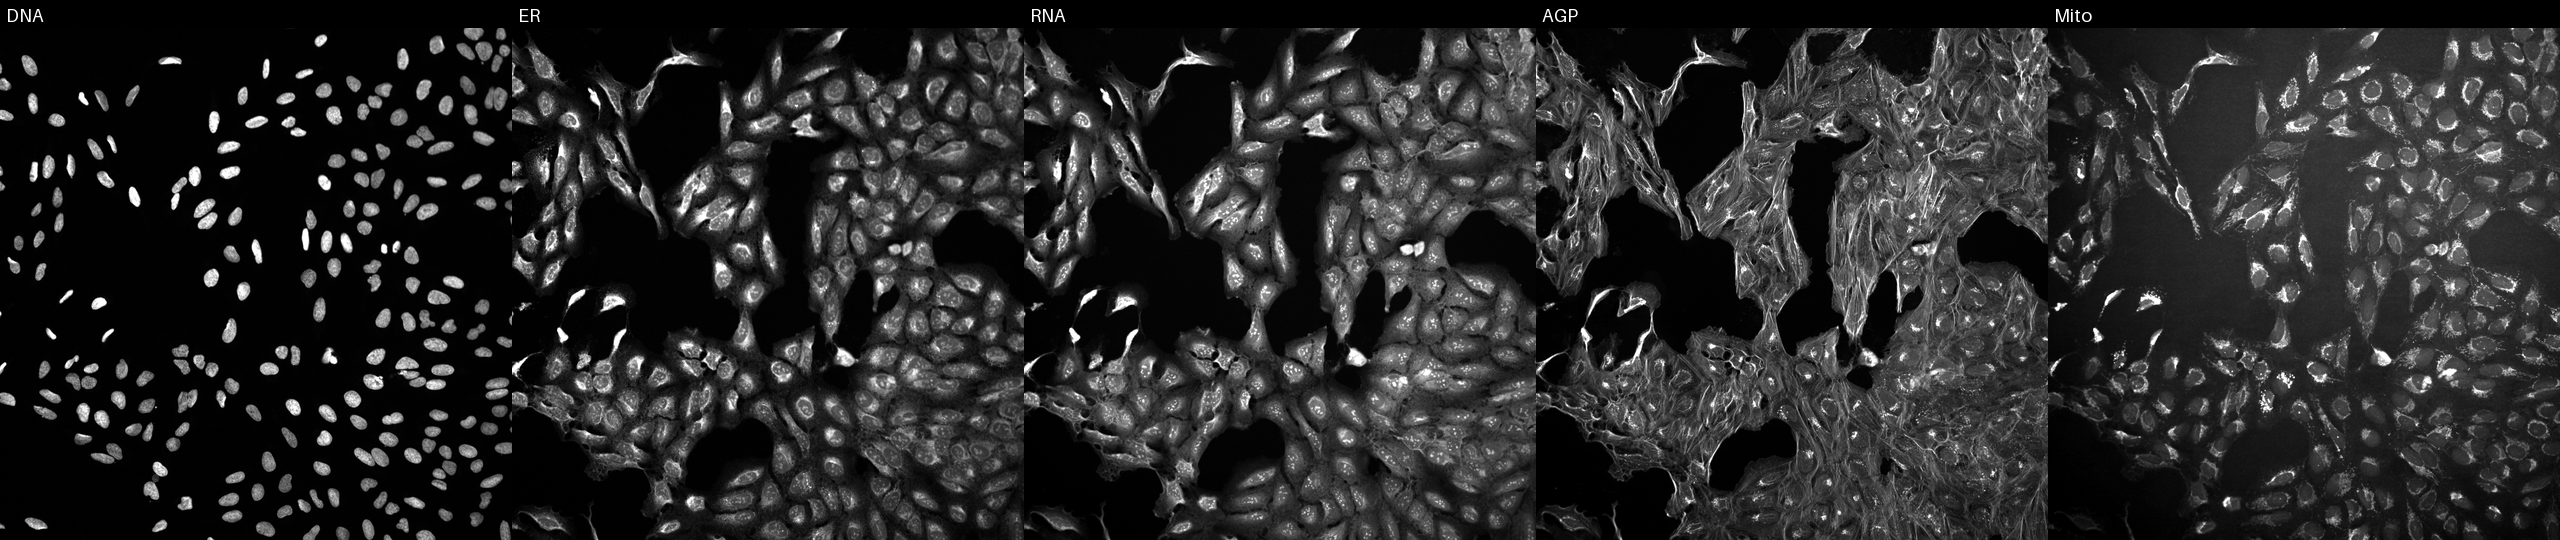
Panels show, left to right, DNA, ER, RNA, AGP, and Mito. U2OS osteosarcoma cells perturbed with a small-molecule compound [SMILES: Cc1cc(C)nc(OC2CCN(C(=O)CSc3ccncc3)C2)n1]. Cell Painting assay, JUMP-CP dataset. Source 10, plate Dest210531-152324, well E14.